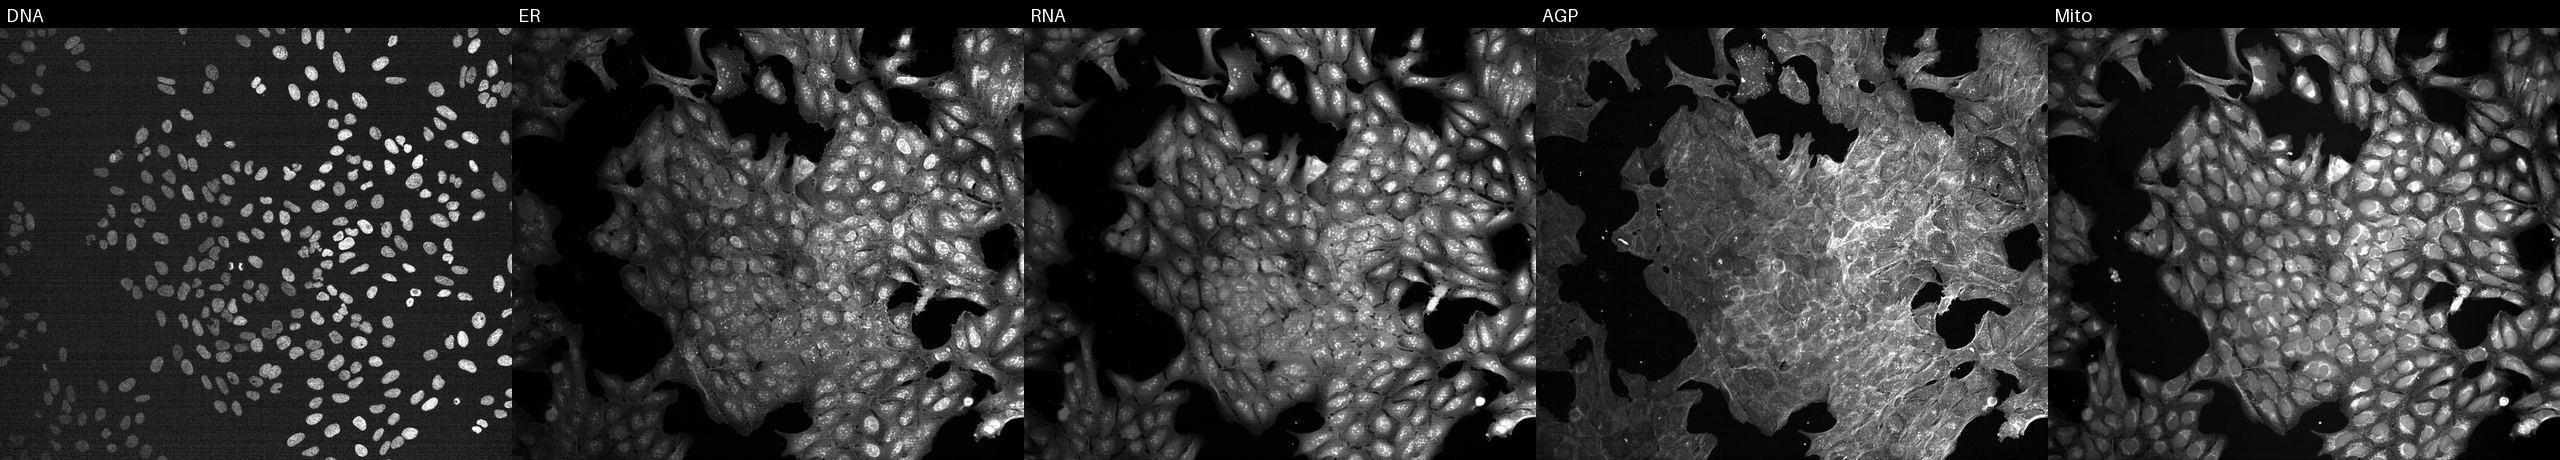
Five-channel Cell Painting image of U2OS cells perturbed with a small-molecule compound (JUMP id JCP2022_099089). From left to right: Hoechst 33342, concanavalin A, SYTO 14, phalloidin and WGA, MitoTracker.